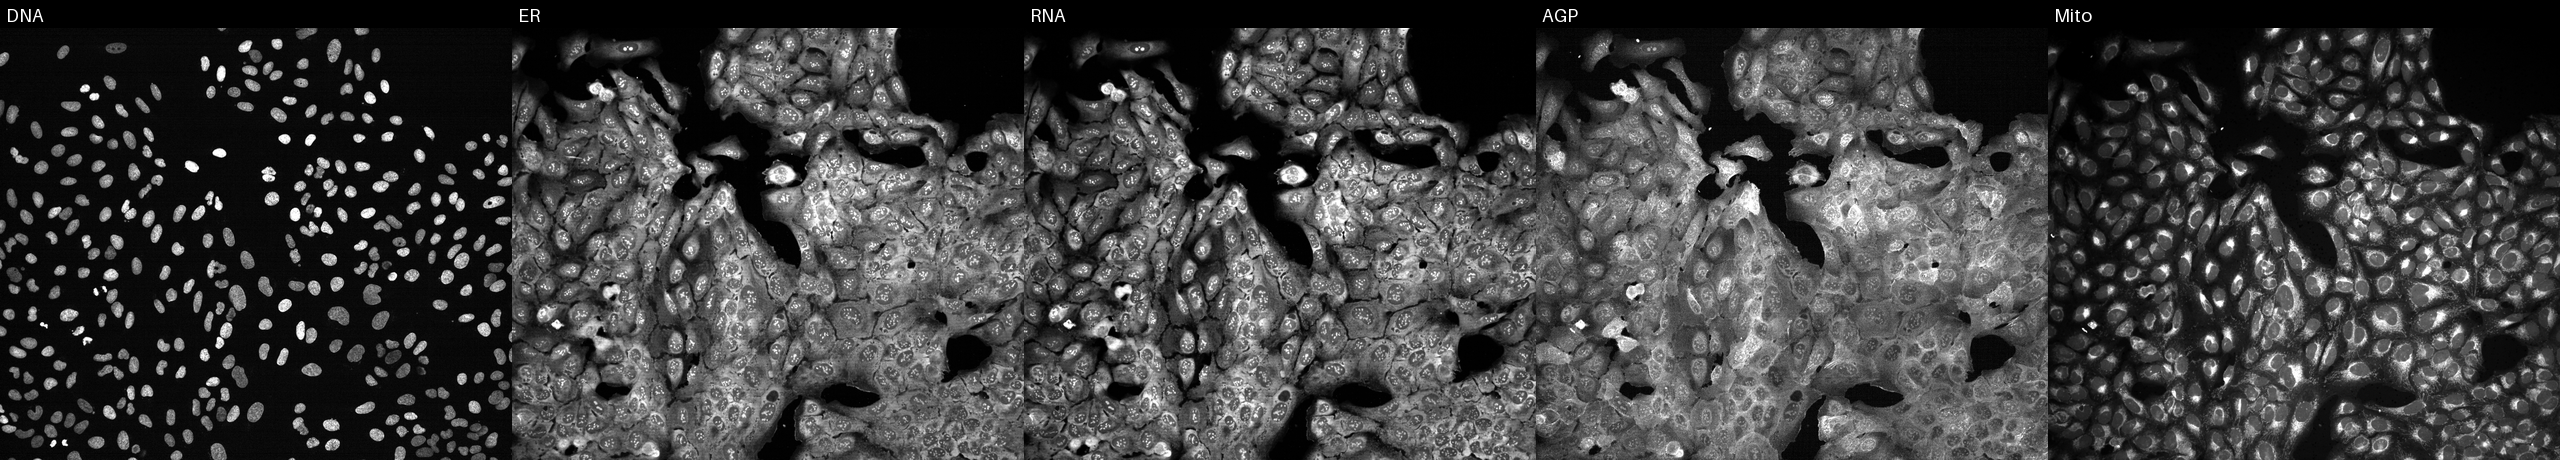
From left to right: DNA (nuclei); ER (endoplasmic reticulum); RNA (nucleoli and cytoplasmic RNA); AGP (actin cytoskeleton, Golgi, and plasma membrane); Mito (mitochondria). U2OS osteosarcoma cells with PISD knocked out by CRISPR. Cell Painting assay, JUMP-CP dataset.